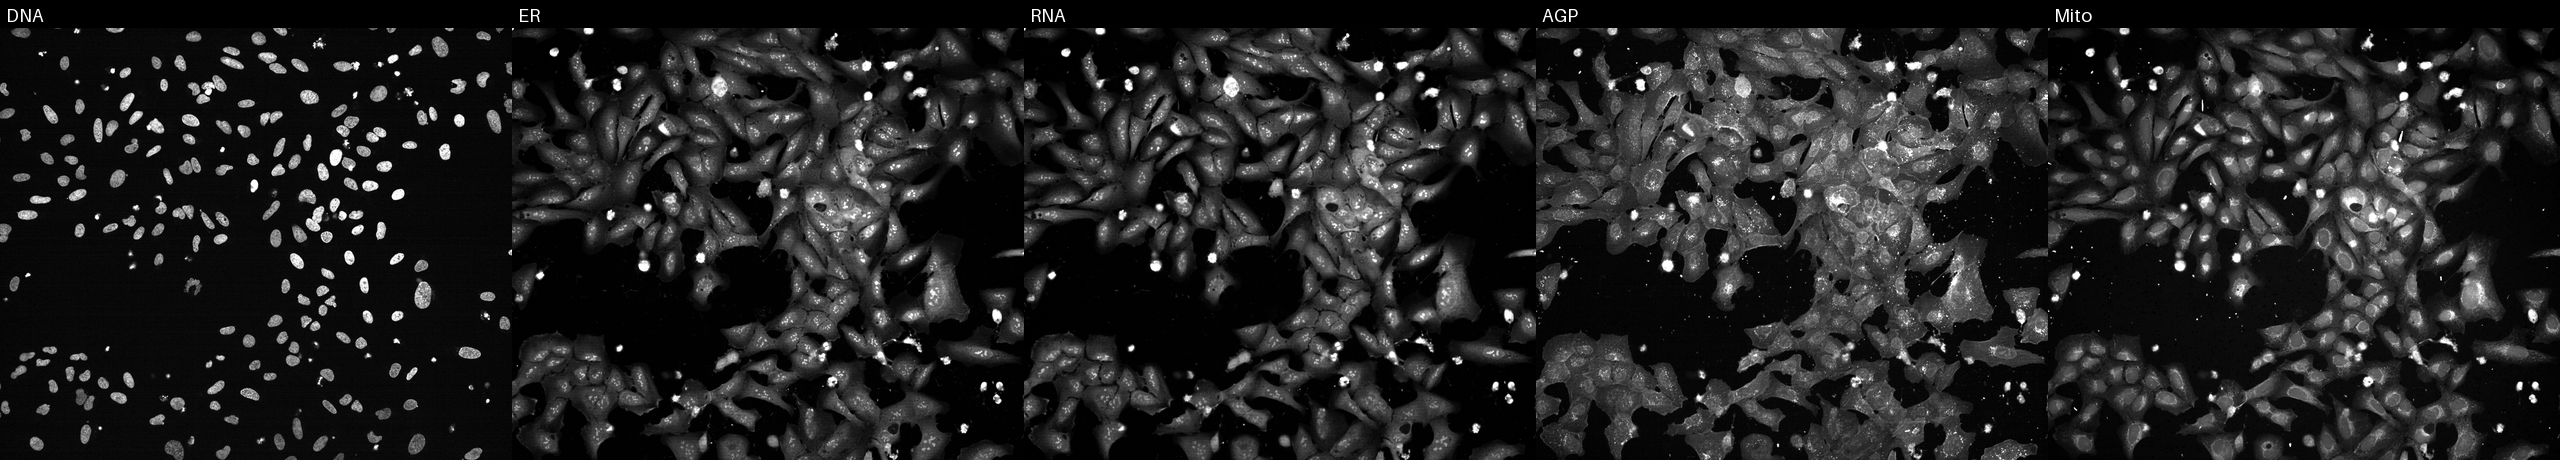
U2OS cells, Cell Painting assay, following CRISPR knockout of POLR2G (JUMP id JCP2022_805348). Channels (left→right): Hoechst 33342, concanavalin A, SYTO 14, phalloidin and WGA, MitoTracker. Each panel is percentile-stretched 16-bit fluorescence. Source 13, plate CP-CC9-R1-01, well G08.